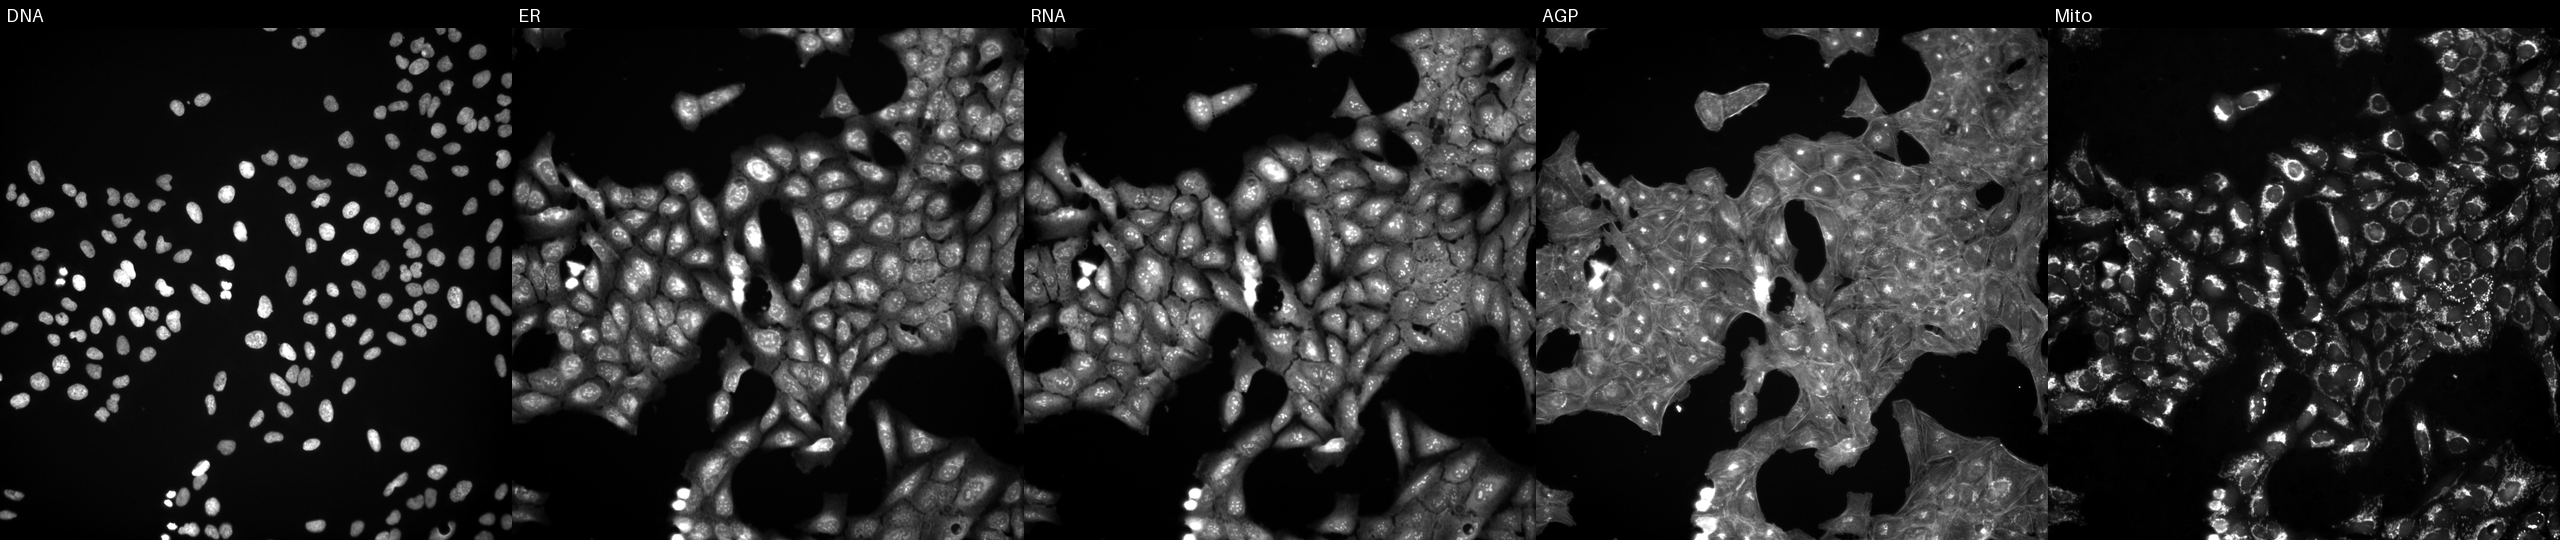
Five-channel Cell Painting image of U2OS cells exposed to a small-molecule compound (InChIKey PZBPKYOVPCNPJY-UHFFFAOYSA-N) (JUMP id JCP2022_071910). Panels show, left to right, DNA, ER, RNA, AGP, and Mito.